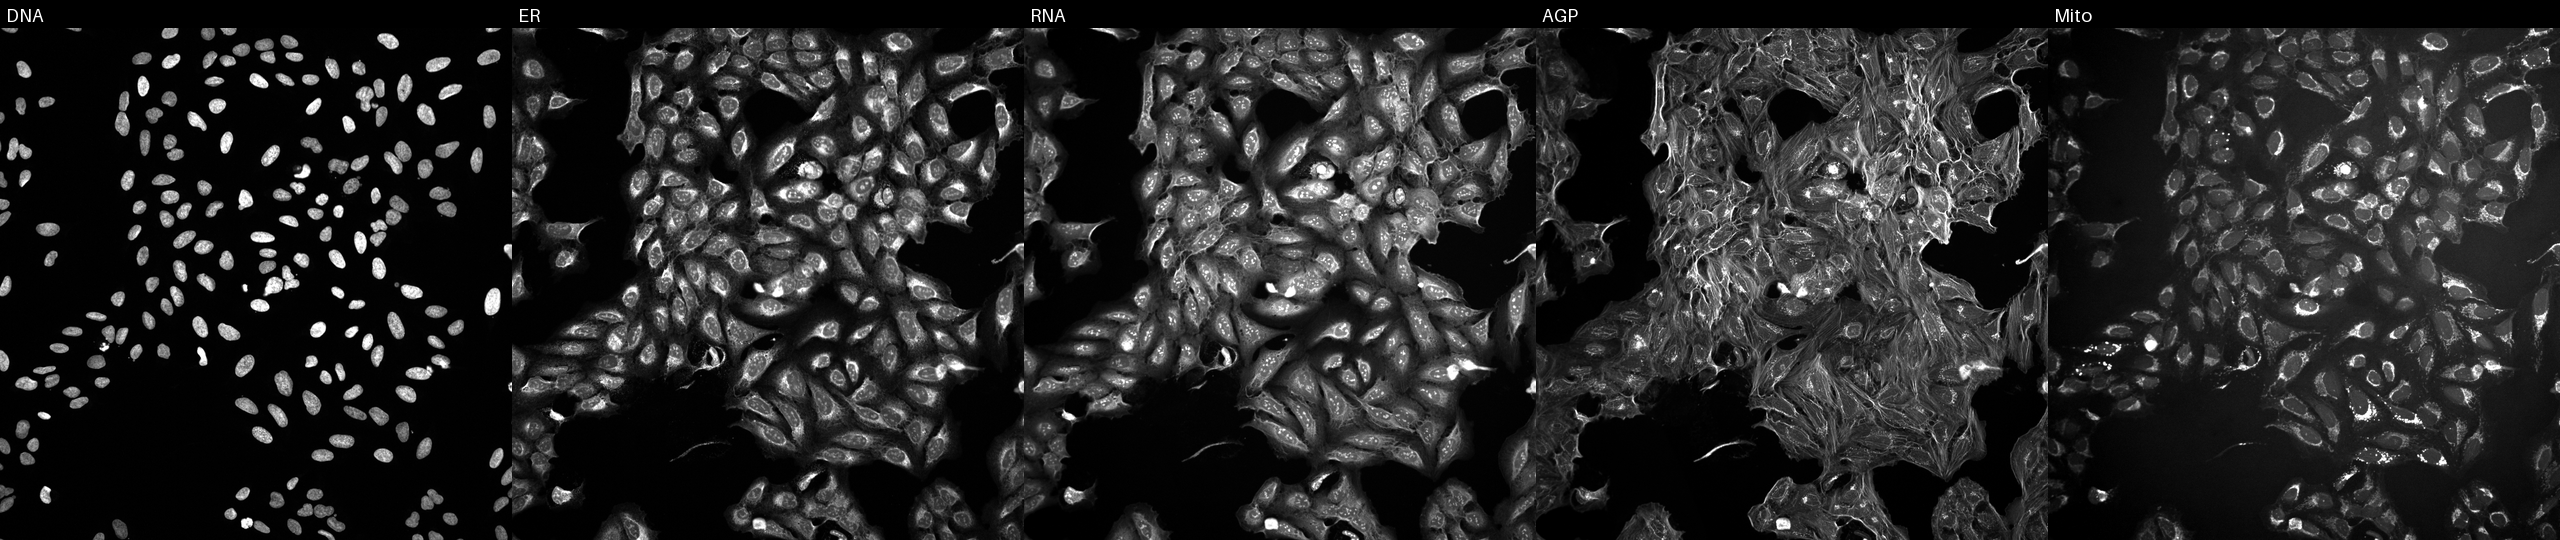
This image strip shows the five Cell Painting channels for a single field of U2OS cells exposed to a small-molecule compound (InChIKey KBGCOYADTAHJTG-UHFFFAOYSA-N). Panels show, left to right, Hoechst 33342, concanavalin A, SYTO 14, phalloidin and WGA, MitoTracker. Source 10, plate Dest210531-152324, well P13.